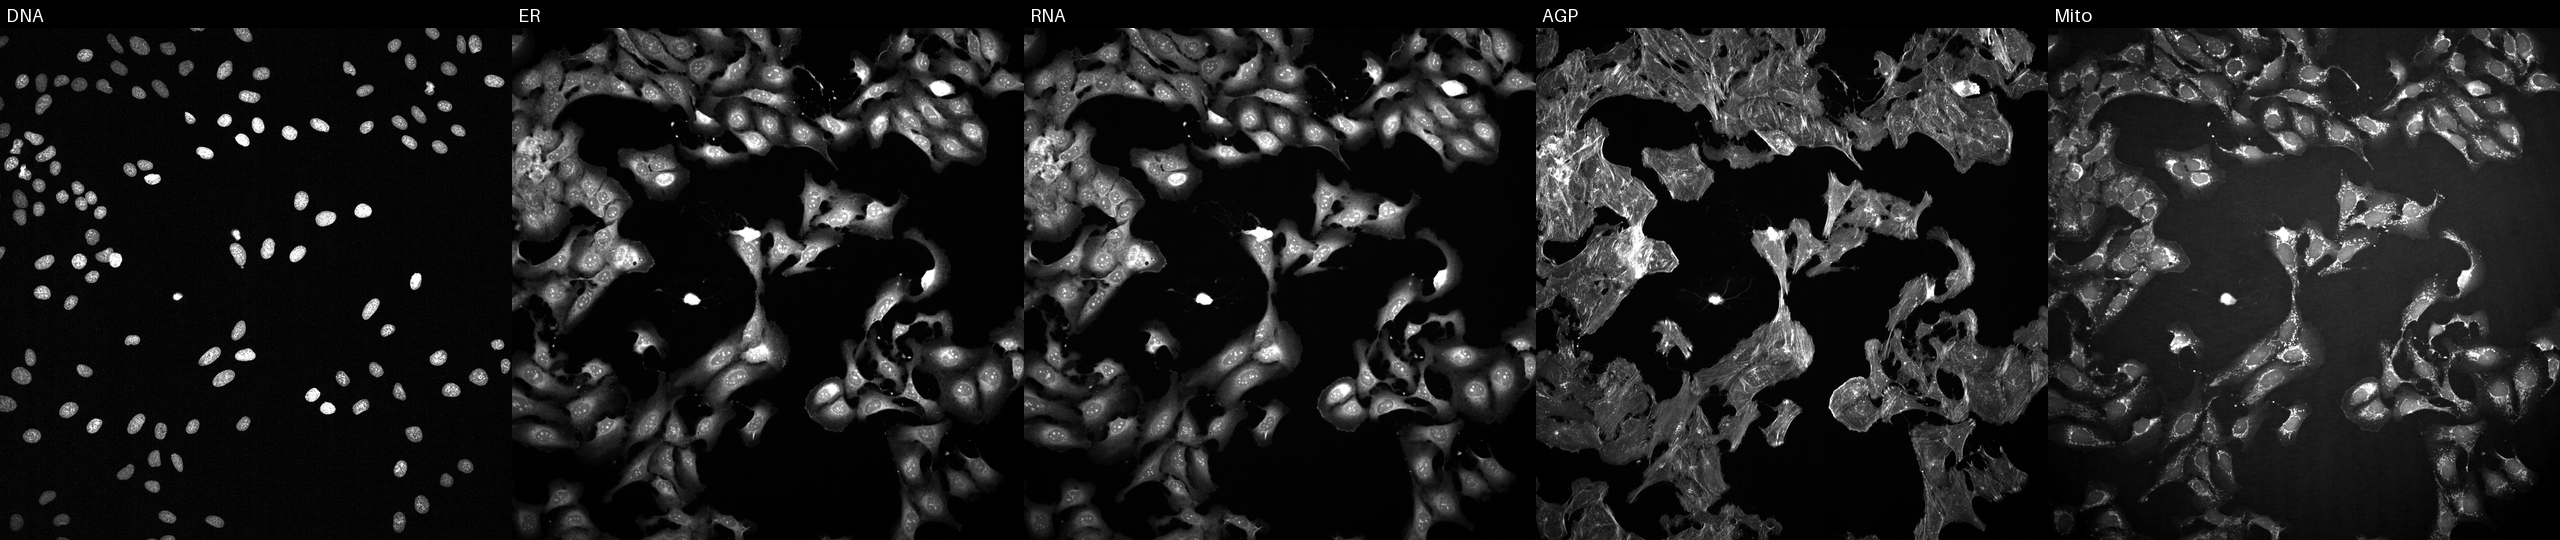
Five-channel Cell Painting image of U2OS cells treated with FK-866 (positive-control compound) (JUMP id JCP2022_046054). The five panels, left to right, show DNA, ER, RNA, AGP, and Mito.